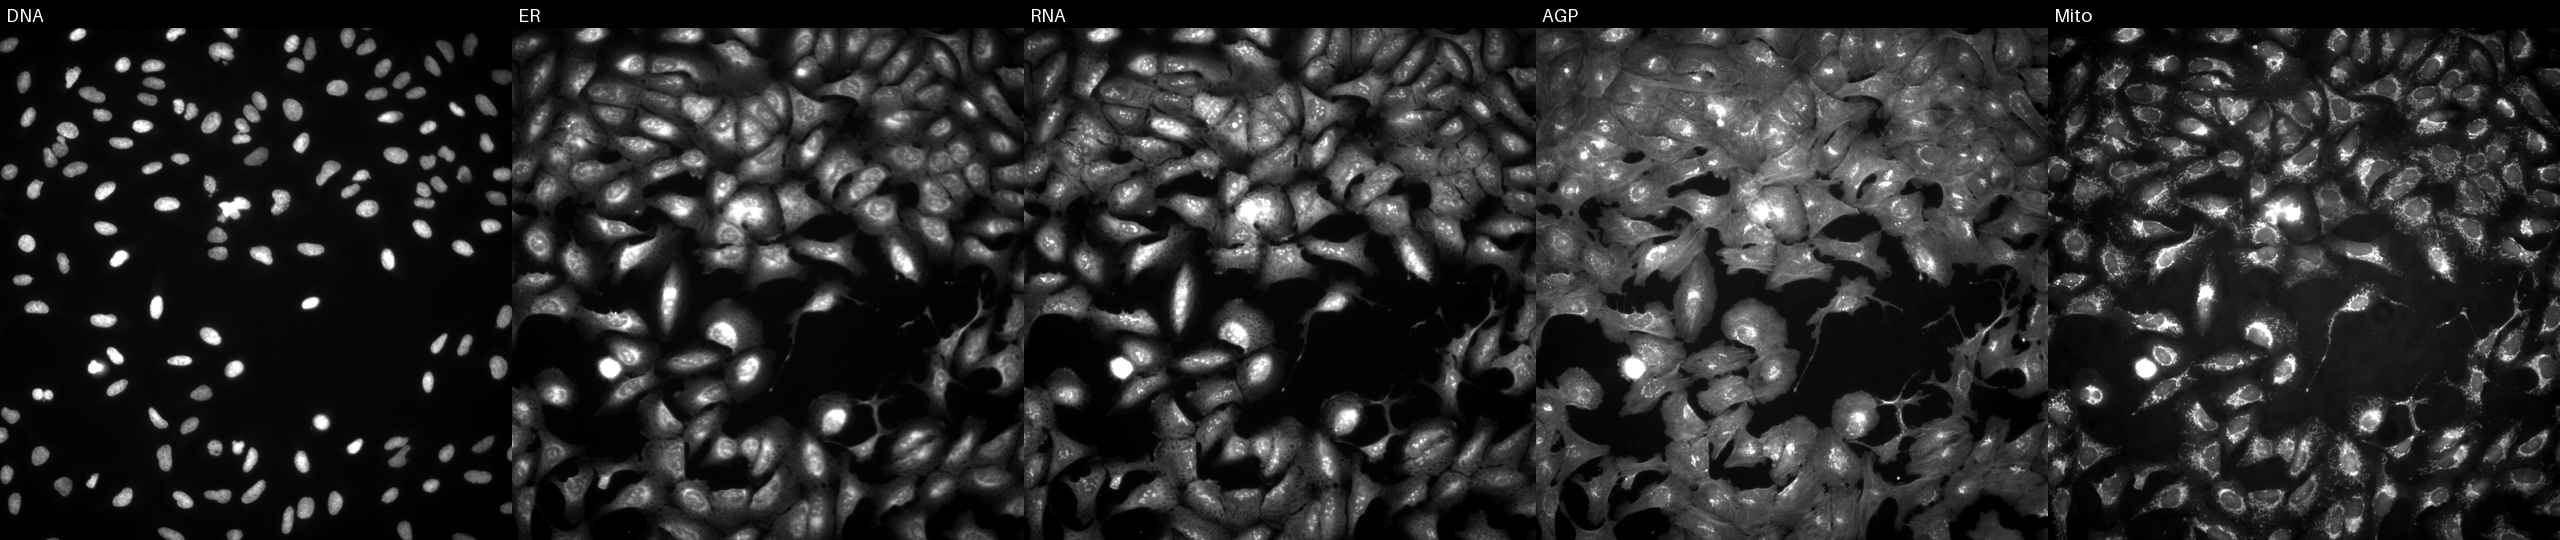
High-content fluorescence microscopy (Cell Painting). Cell line: U2OS. Perturbation: transduced with an ORF construct for ARPC1B (JUMP id JCP2022_902166). The five panels, left to right, show DNA (nuclei); ER (endoplasmic reticulum); RNA (nucleoli and cytoplasmic RNA); AGP (actin cytoskeleton, Golgi, and plasma membrane); Mito (mitochondria). Source 4, plate BR00123509, well A19.